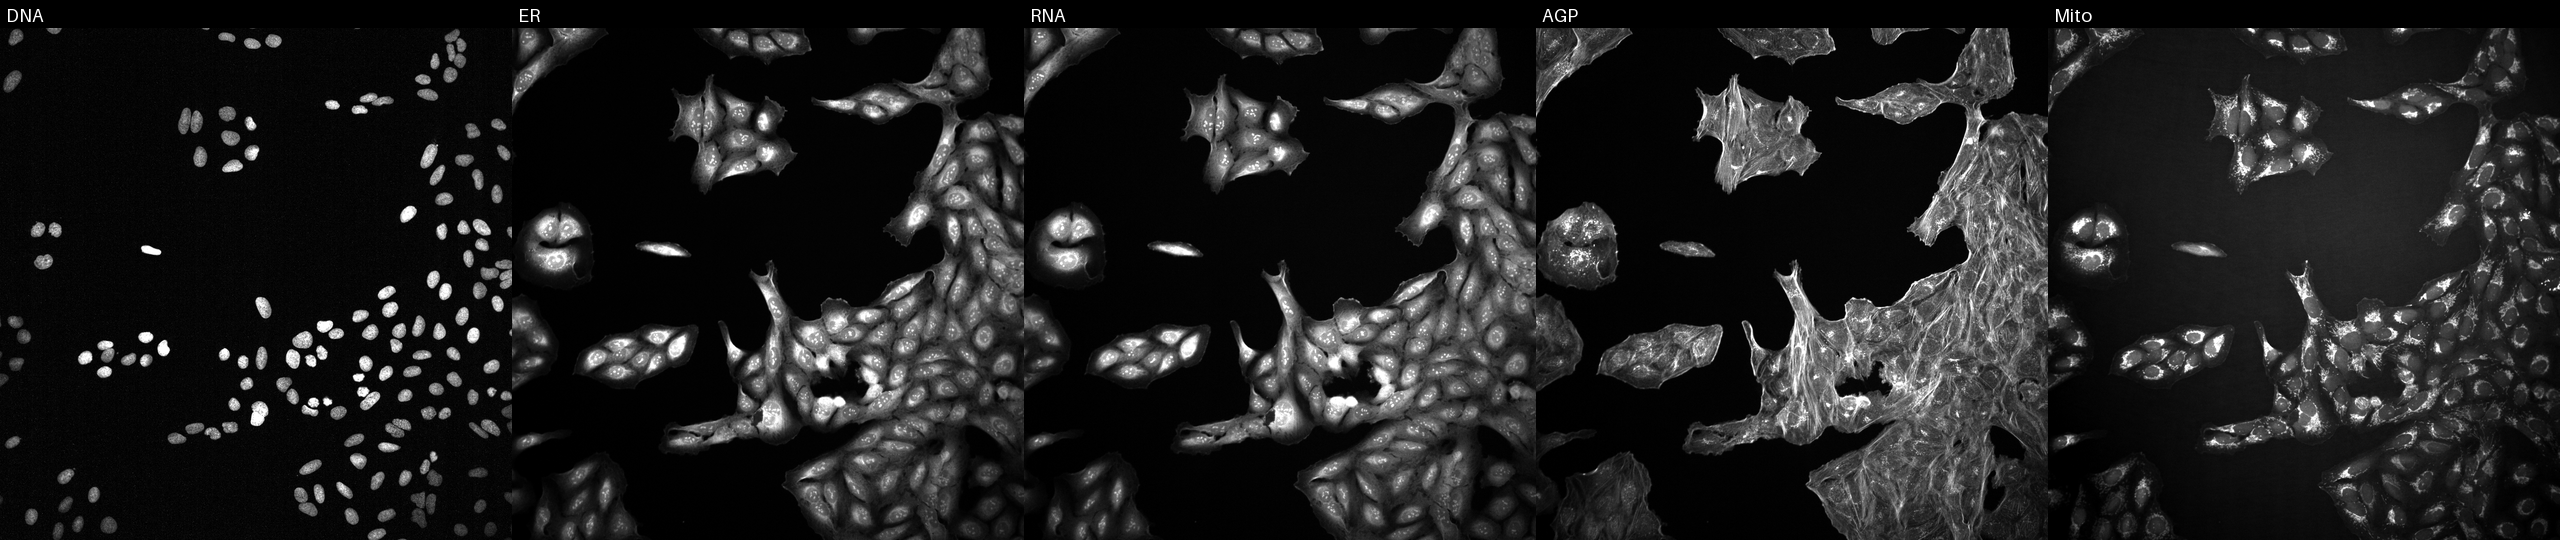
High-content fluorescence microscopy (Cell Painting). Cell line: U2OS. Perturbation: exposed to a small-molecule compound (JUMP id JCP2022_113779). The five panels, left to right, show DNA, ER, RNA, AGP, and Mito. Source 2, plate 1053600674, well D01.